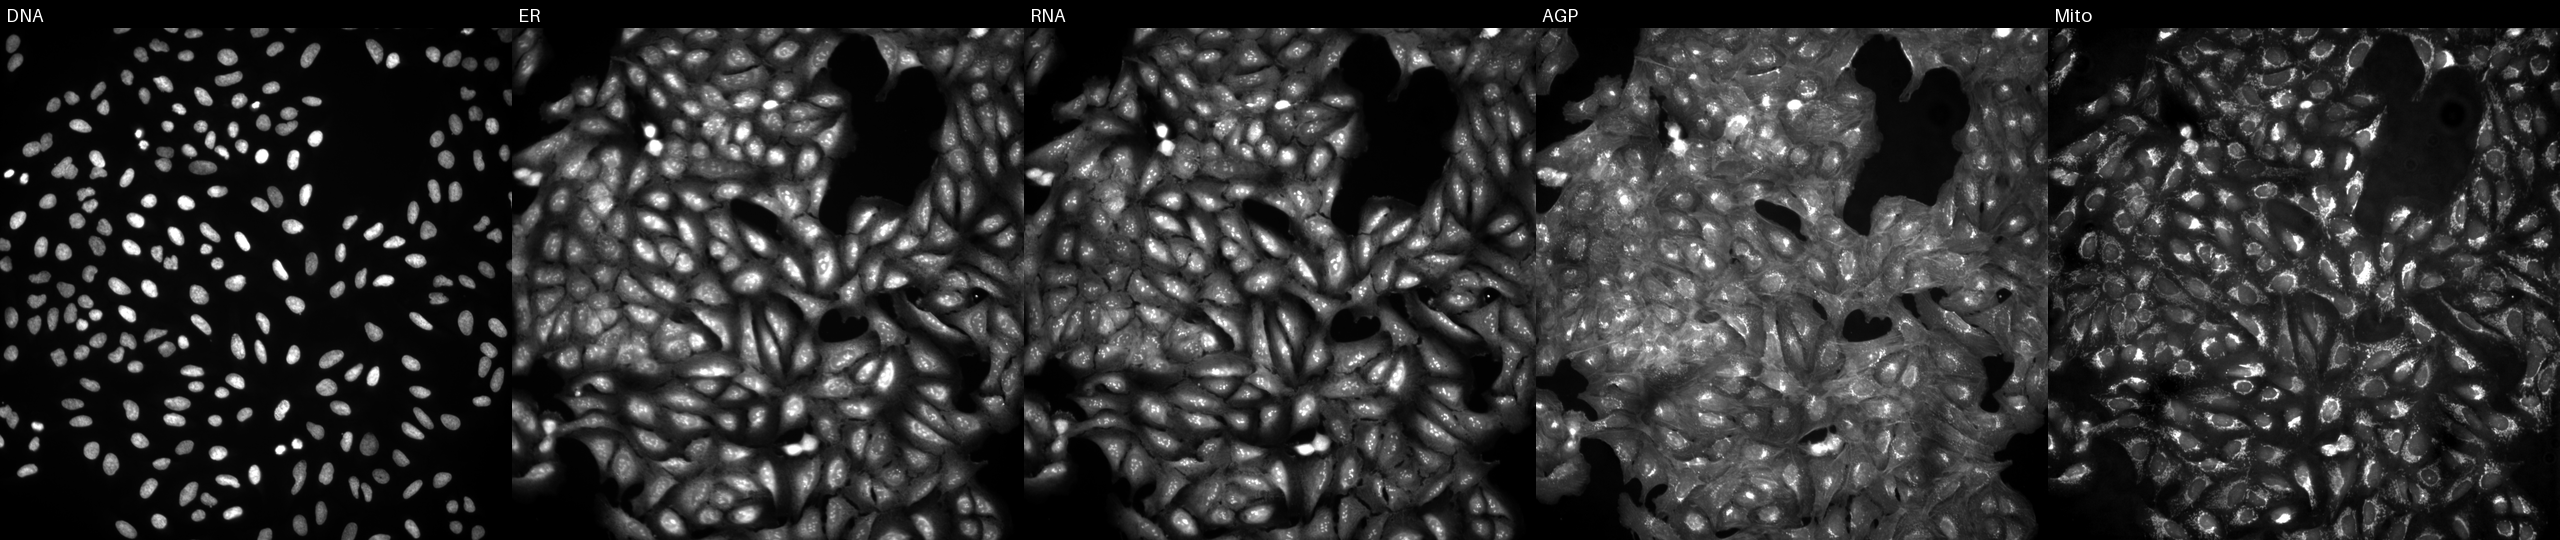
U2OS cells, Cell Painting assay, untreated (empty-well control). Panels show, left to right, DNA, ER, RNA, AGP, and Mito. Each panel is percentile-stretched 16-bit fluorescence. Source 4, plate BR00123946, well H02.